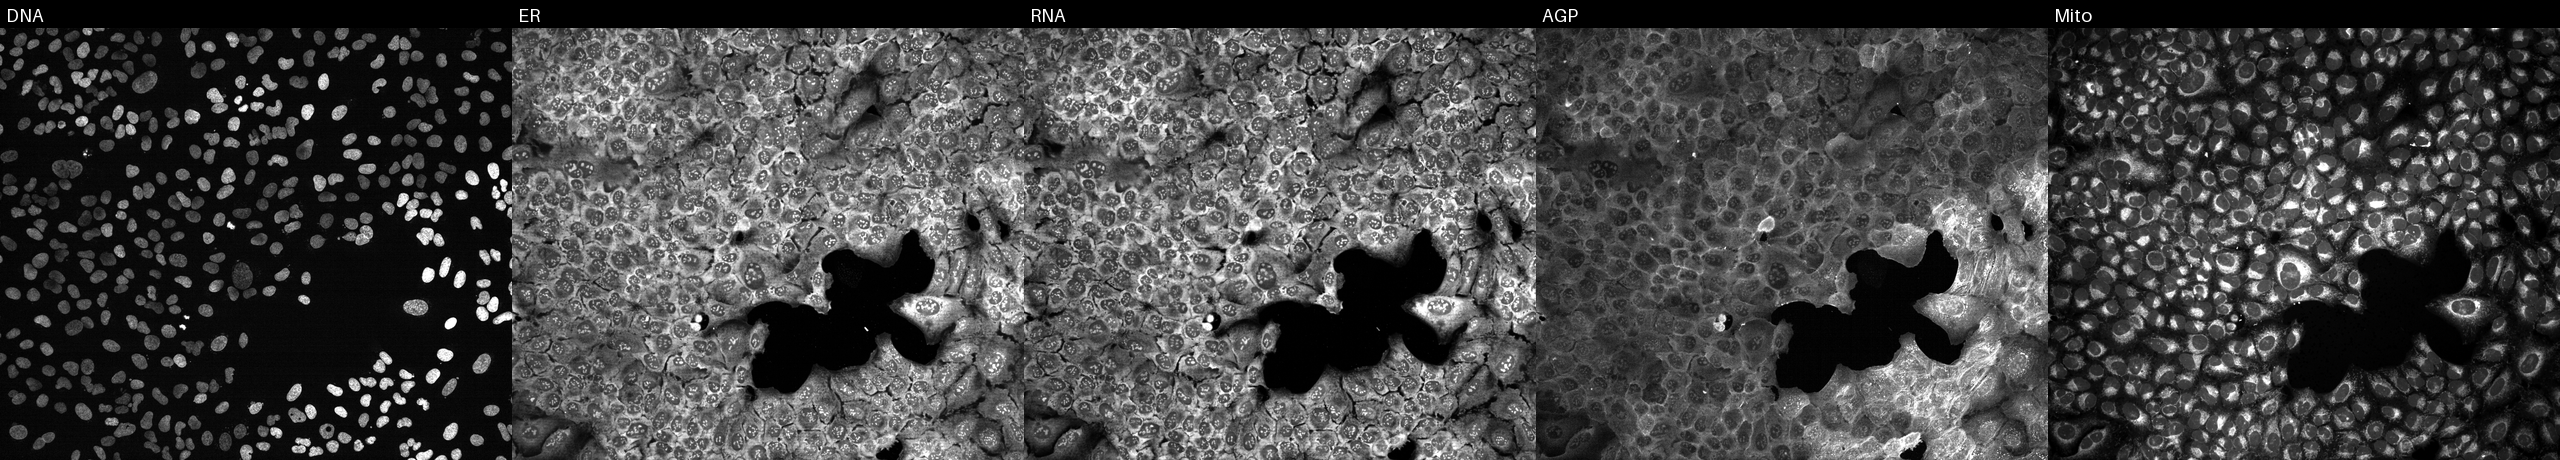
JUMP Cell Painting — CRISPR plate. U2OS cells following CRISPR knockout of GCNT1. The five panels, left to right, show DNA, ER, RNA, AGP, and Mito.